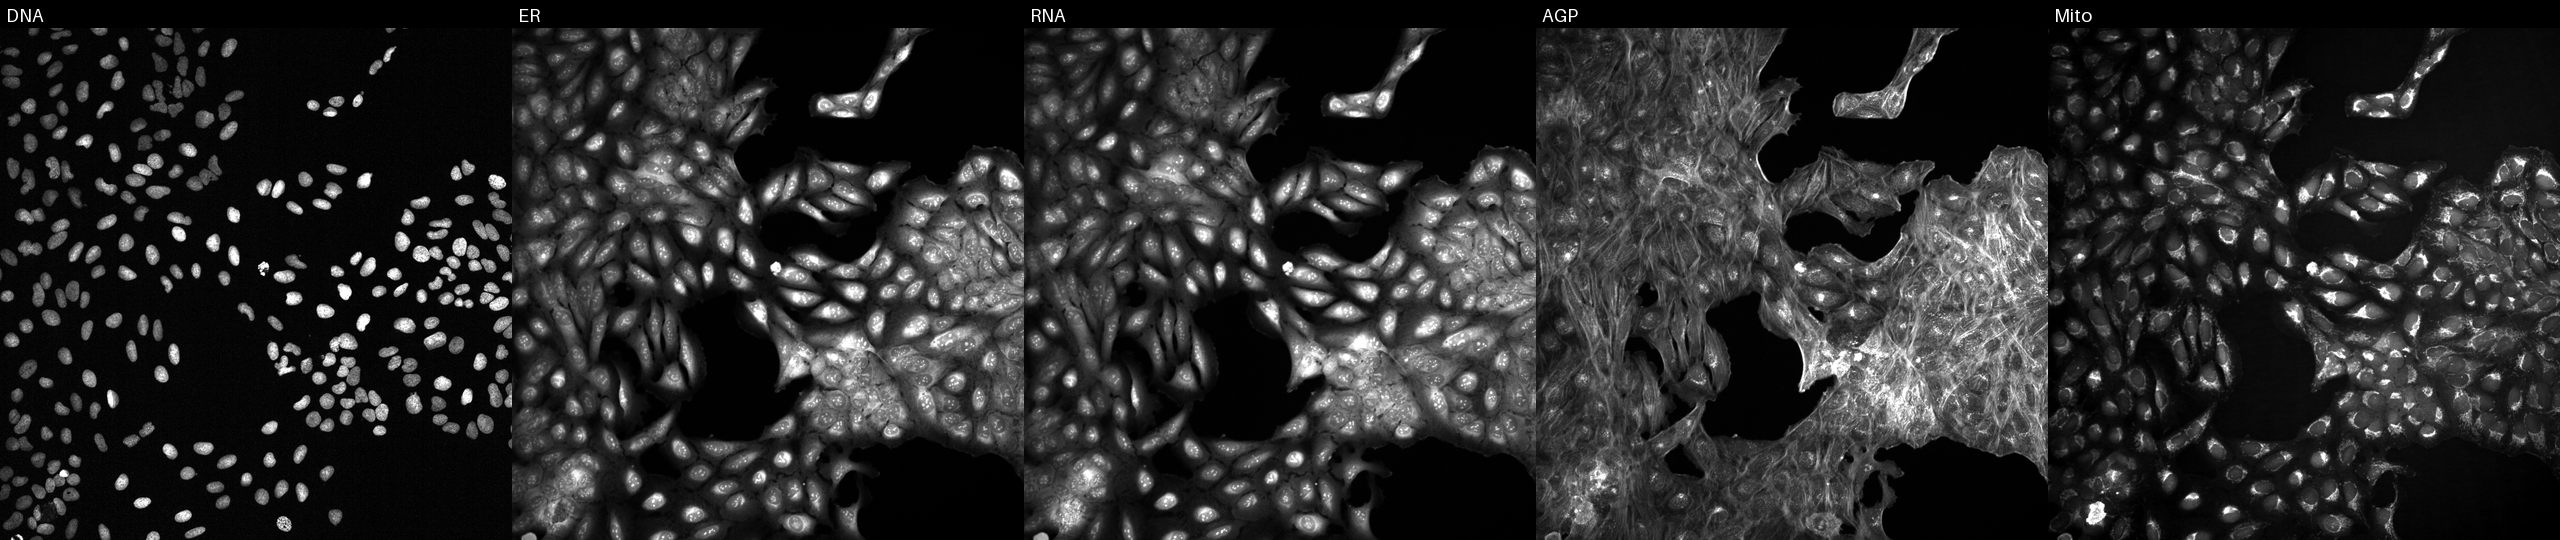
From left to right: DNA, ER, RNA, AGP, and Mito. U2OS osteosarcoma cells exposed to DMSO alone as a negative control (JUMP id JCP2022_033924). Cell Painting assay, JUMP-CP dataset. Source 2, plate 1053601763, well H23.